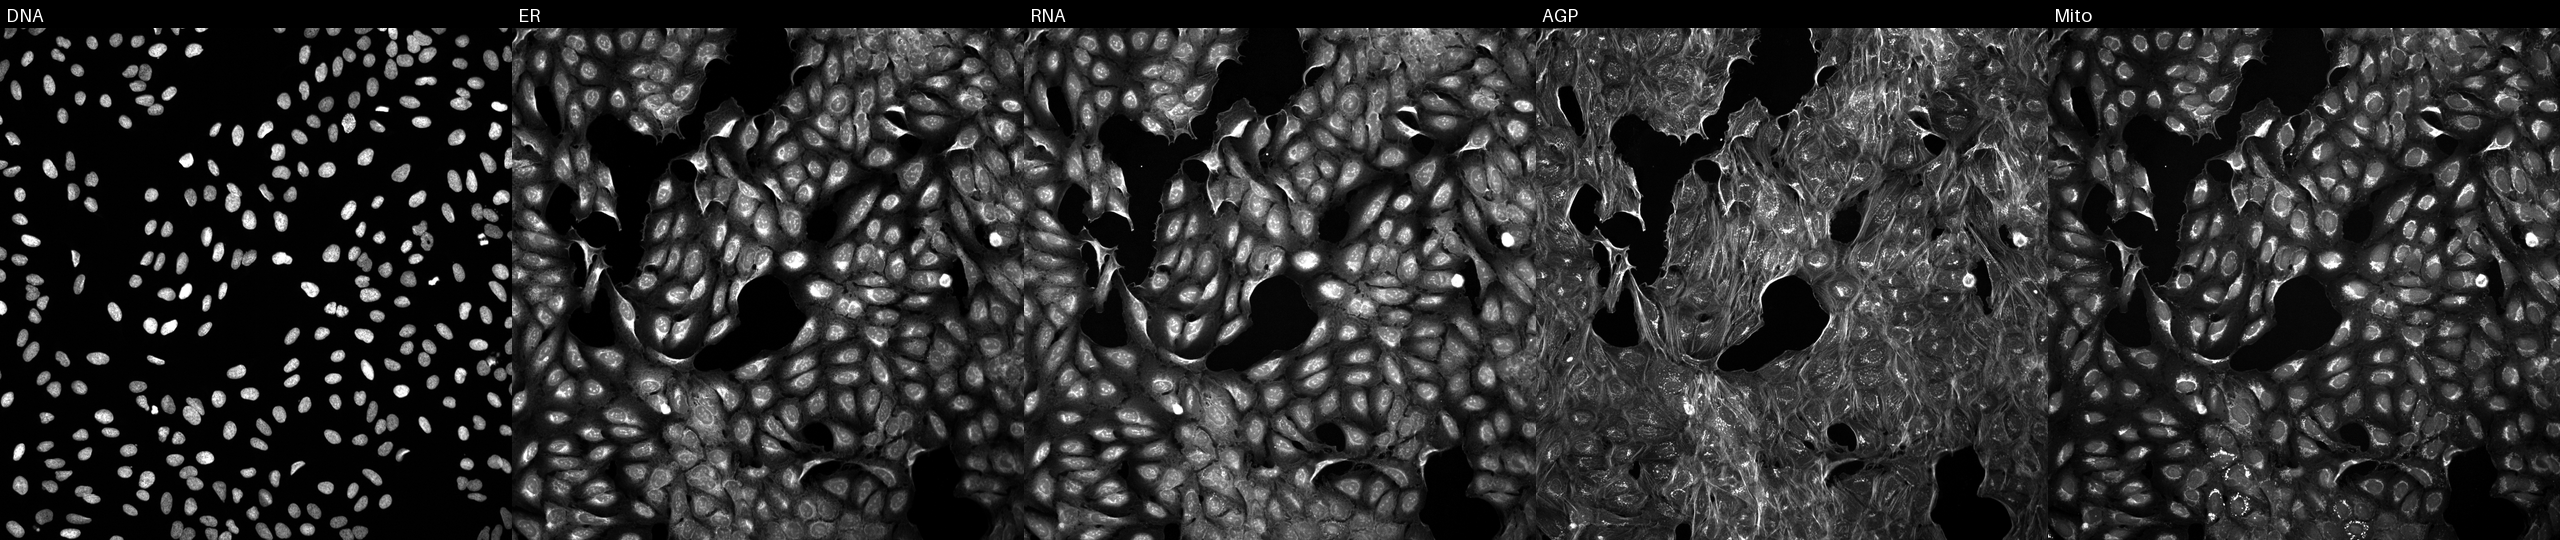
JUMP Cell Painting — TARGET2 plate. U2OS cells perturbed with a small-molecule compound (InChIKey ALBKMJDFBZVHAK-UHFFFAOYSA-N) (JUMP id JCP2022_002118). The five panels, left to right, show DNA (nuclei); ER (endoplasmic reticulum); RNA (nucleoli and cytoplasmic RNA); AGP (actin cytoskeleton, Golgi, and plasma membrane); Mito (mitochondria).